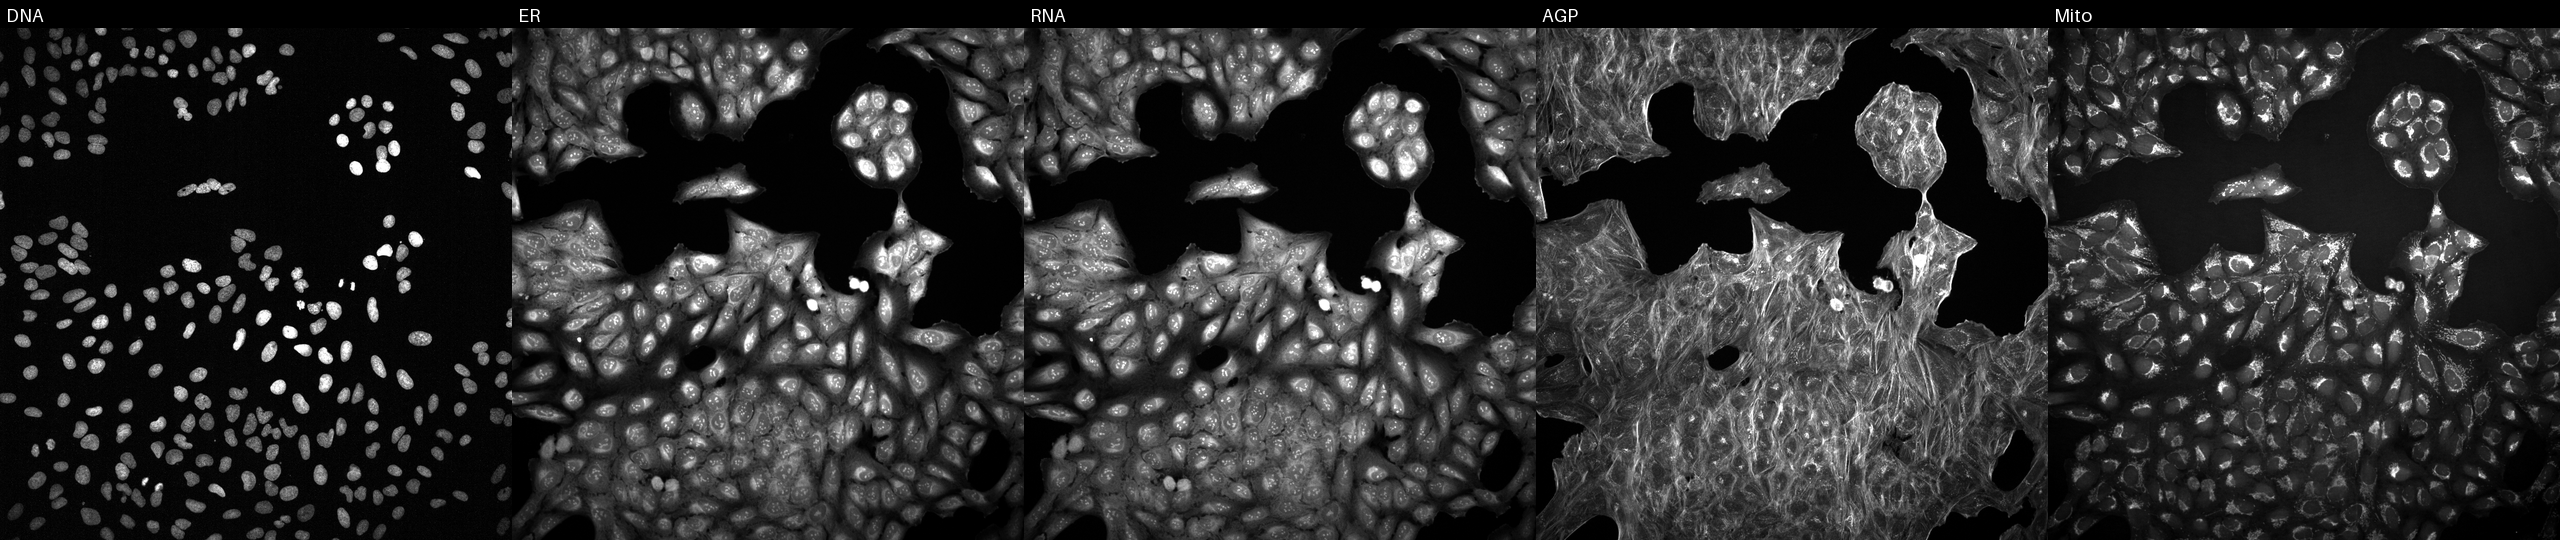
Five-channel Cell Painting image of U2OS cells treated with a small-molecule compound (InChIKey REZGGXNDEMKIQB-UHFFFAOYSA-N) (JUMP id JCP2022_077927). The five panels, left to right, show DNA, ER, RNA, AGP, and Mito. Source 2, plate 1053600674, well O17.